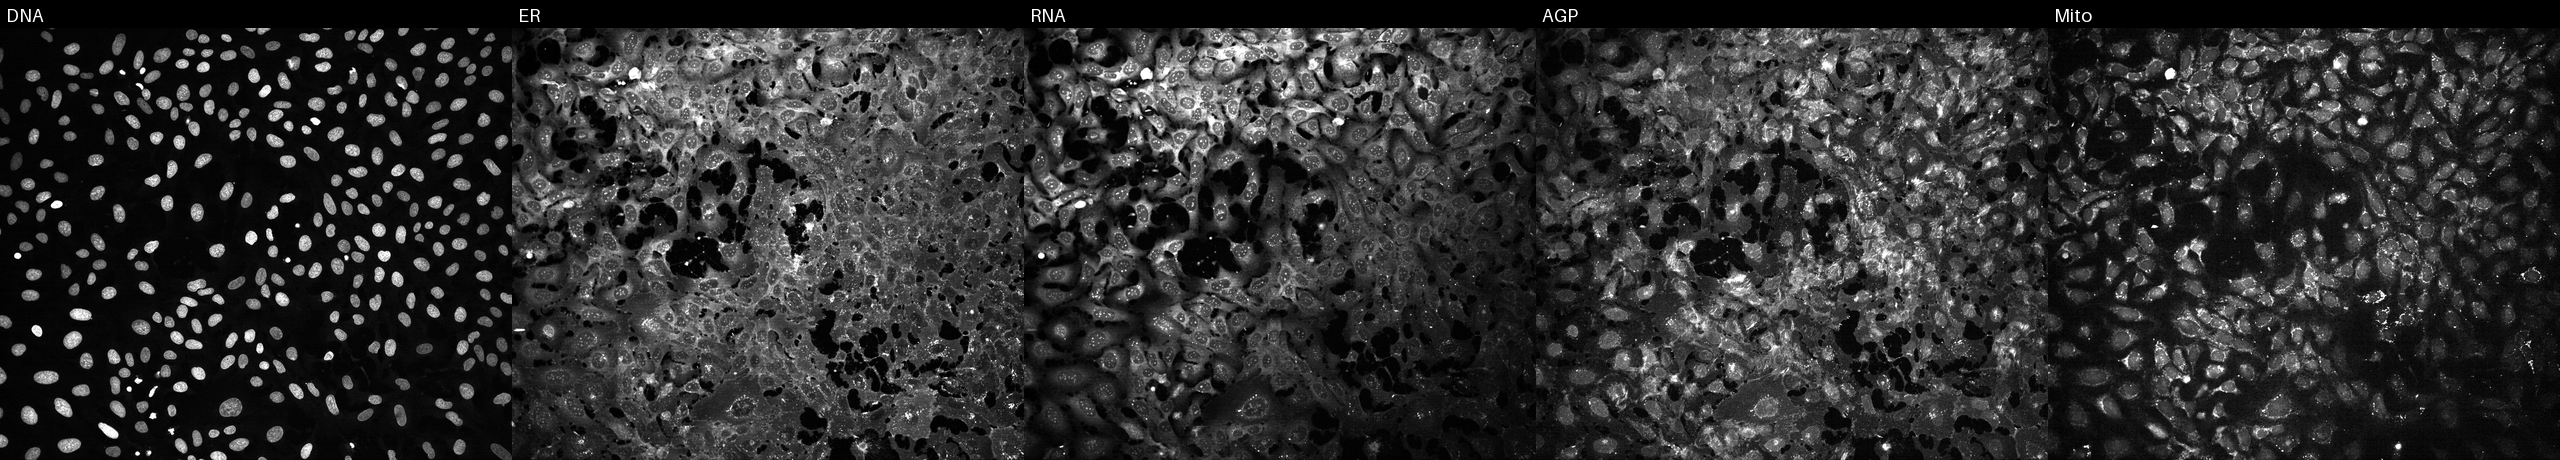
Five-channel Cell Painting image of U2OS cells exposed to the positive-control compound FK-866. Panels show, left to right, Hoechst 33342, concanavalin A, SYTO 14, phalloidin and WGA, MitoTracker.